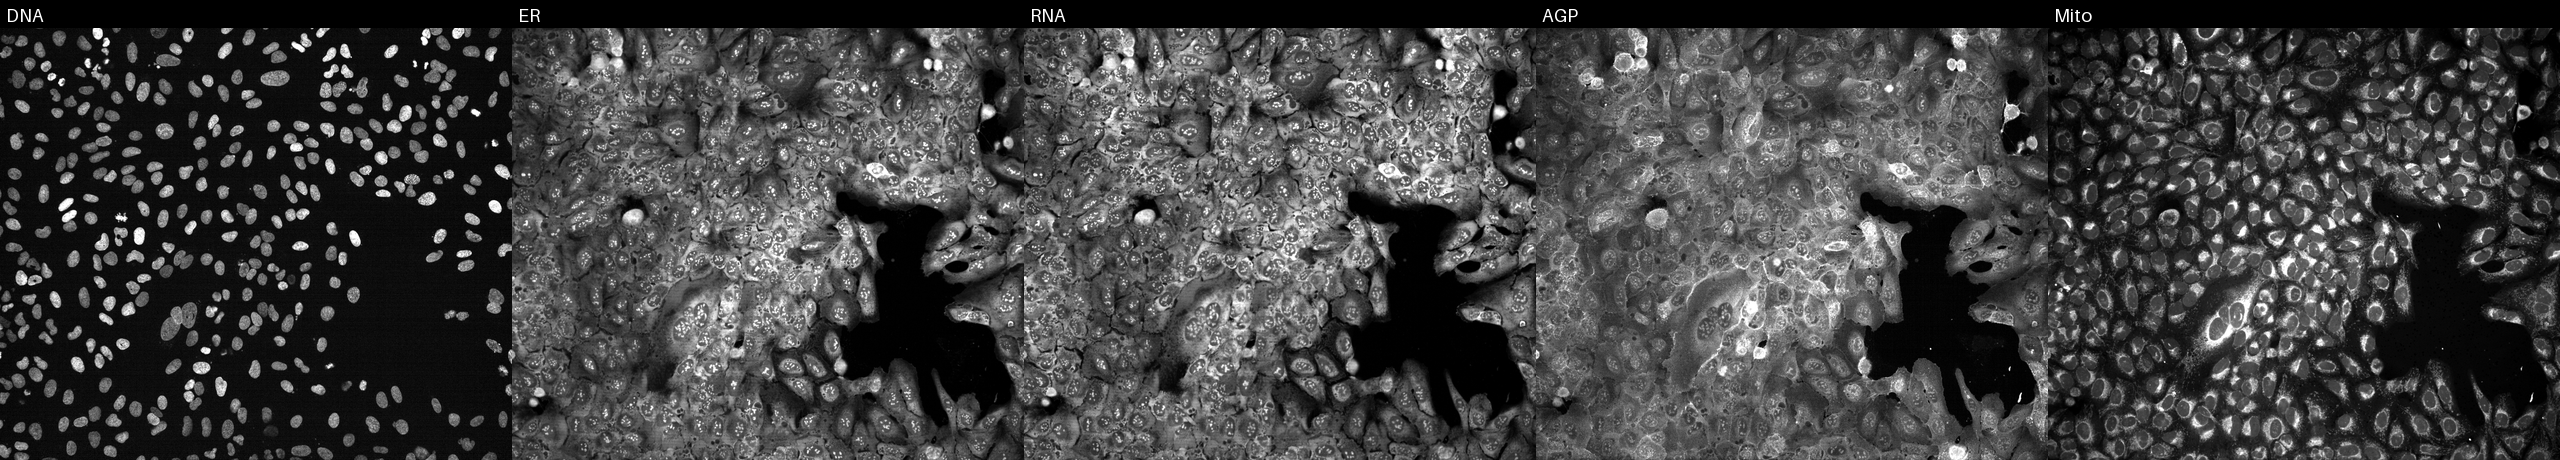
Channels (left→right): Hoechst 33342, concanavalin A, SYTO 14, phalloidin and WGA, MitoTracker. U2OS osteosarcoma cells following CRISPR knockout of AKAP5 (JUMP id JCP2022_800354). Cell Painting assay, JUMP-CP dataset.